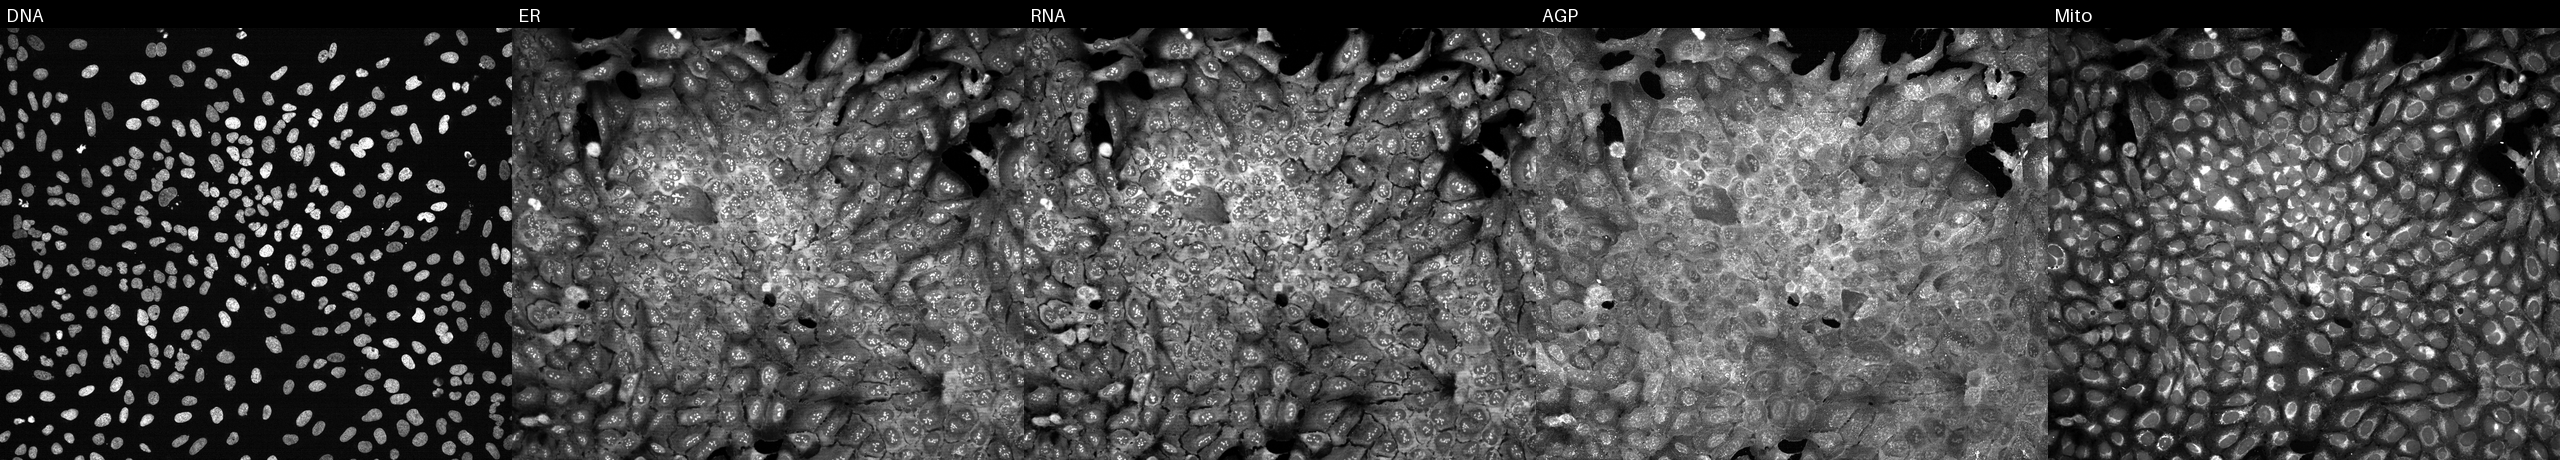
JUMP Cell Painting — CRISPR plate. U2OS cells following CRISPR knockout of SLFN13. From left to right: DNA, ER, RNA, AGP, and Mito. Source 13, plate CP-CC9-R5-01, well I13.